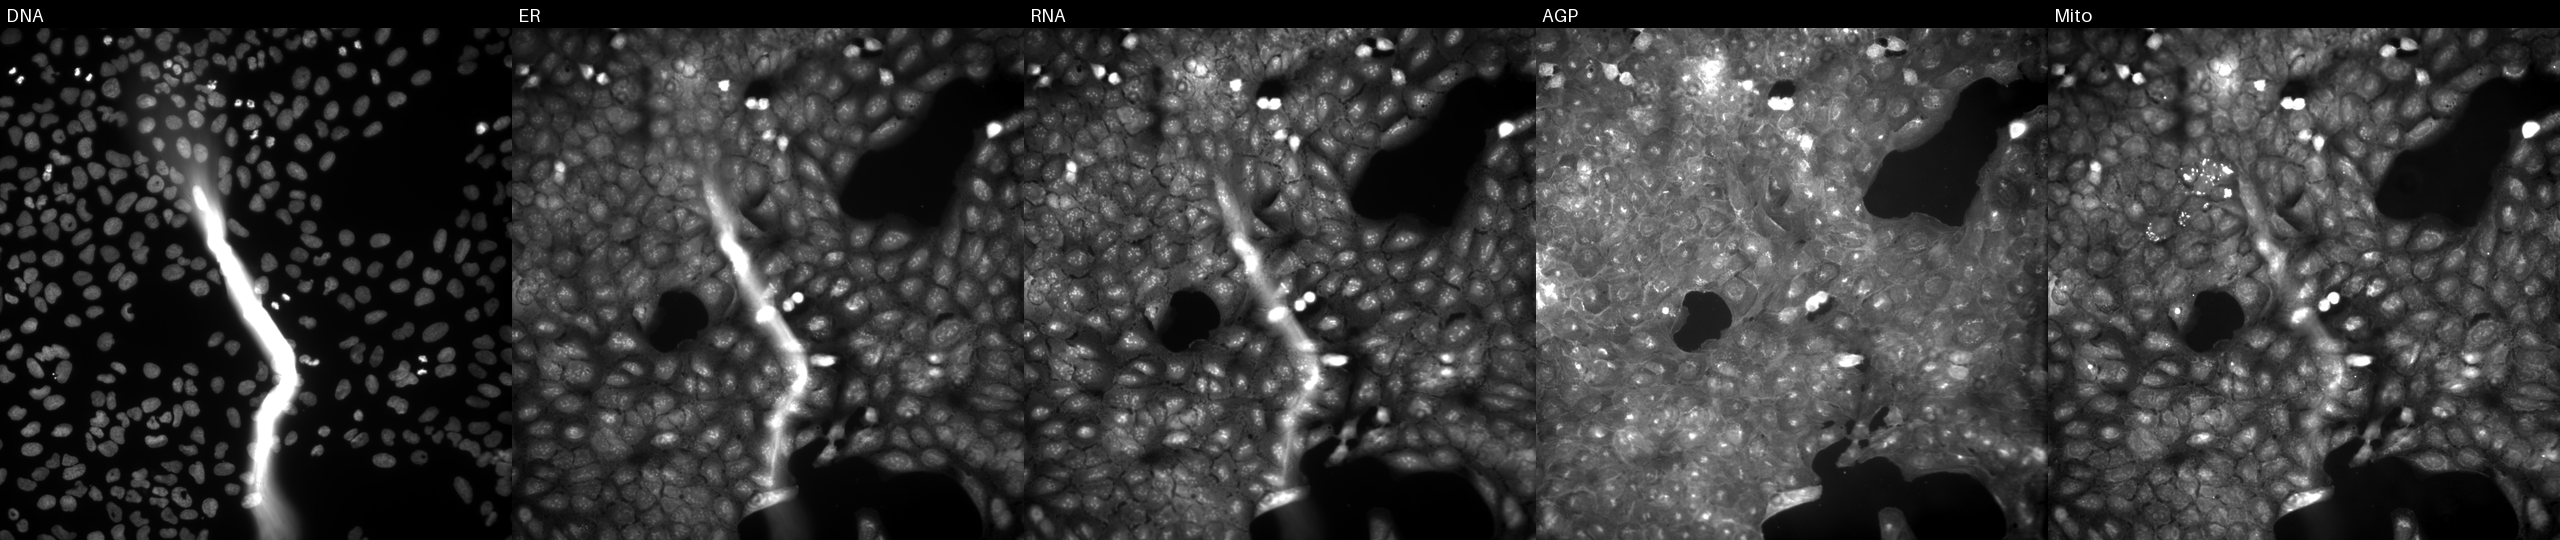
Five-channel Cell Painting image of U2OS cells treated with a small-molecule compound. Channels (left→right): DNA (nuclei); ER (endoplasmic reticulum); RNA (nucleoli and cytoplasmic RNA); AGP (actin cytoskeleton, Golgi, and plasma membrane); Mito (mitochondria).